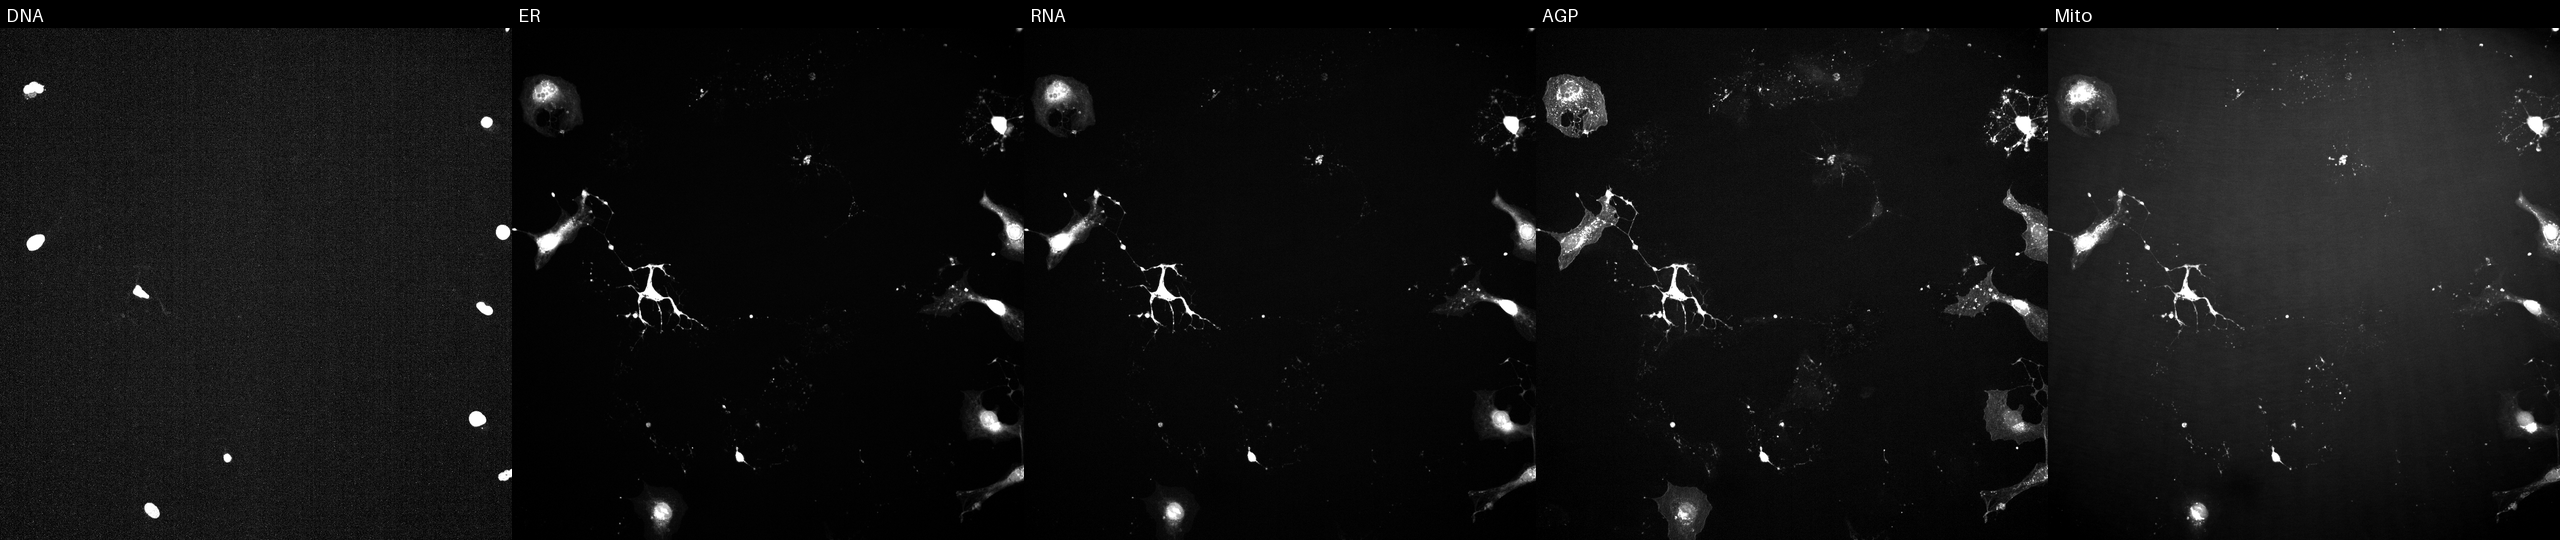
U2OS cells, Cell Painting assay, exposed to a small-molecule compound (InChIKey PBCZSGKMGDDXIJ-UHFFFAOYSA-N) (JUMP id JCP2022_067441). Channels (left→right): Hoechst 33342, concanavalin A, SYTO 14, phalloidin and WGA, MitoTracker. Each panel is percentile-stretched 16-bit fluorescence. Source 2, plate 1053597936, well G12.